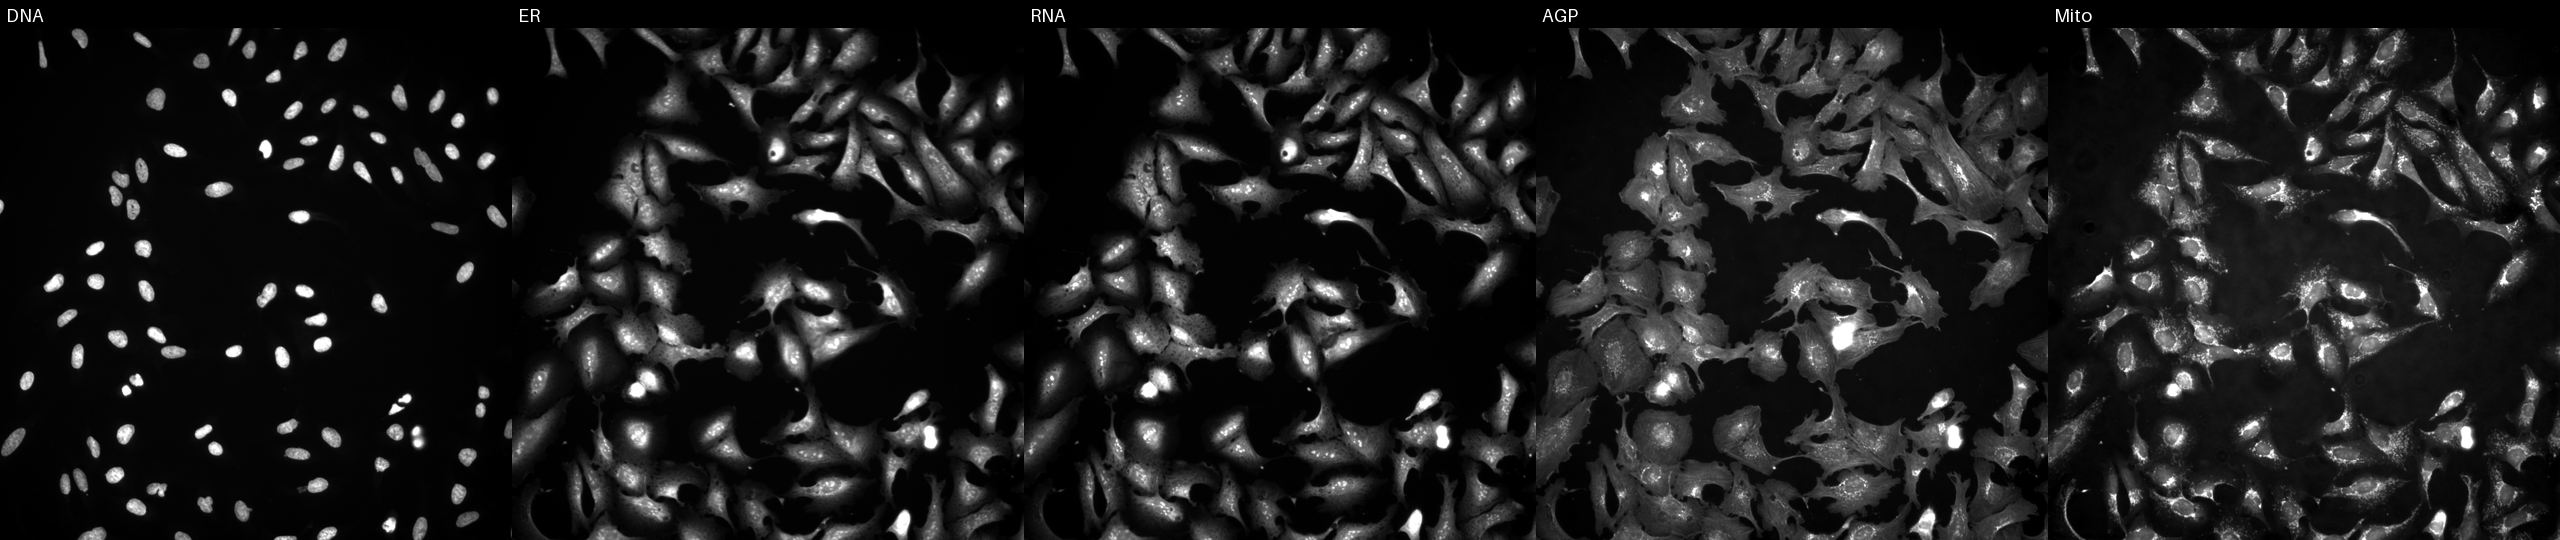
This image strip shows the five Cell Painting channels for a single field of U2OS cells with SYK overexpressed (ORF) (JUMP id JCP2022_906572). Panels show, left to right, Hoechst 33342, concanavalin A, SYTO 14, phalloidin and WGA, MitoTracker. Source 4, plate BR00123945, well D12.